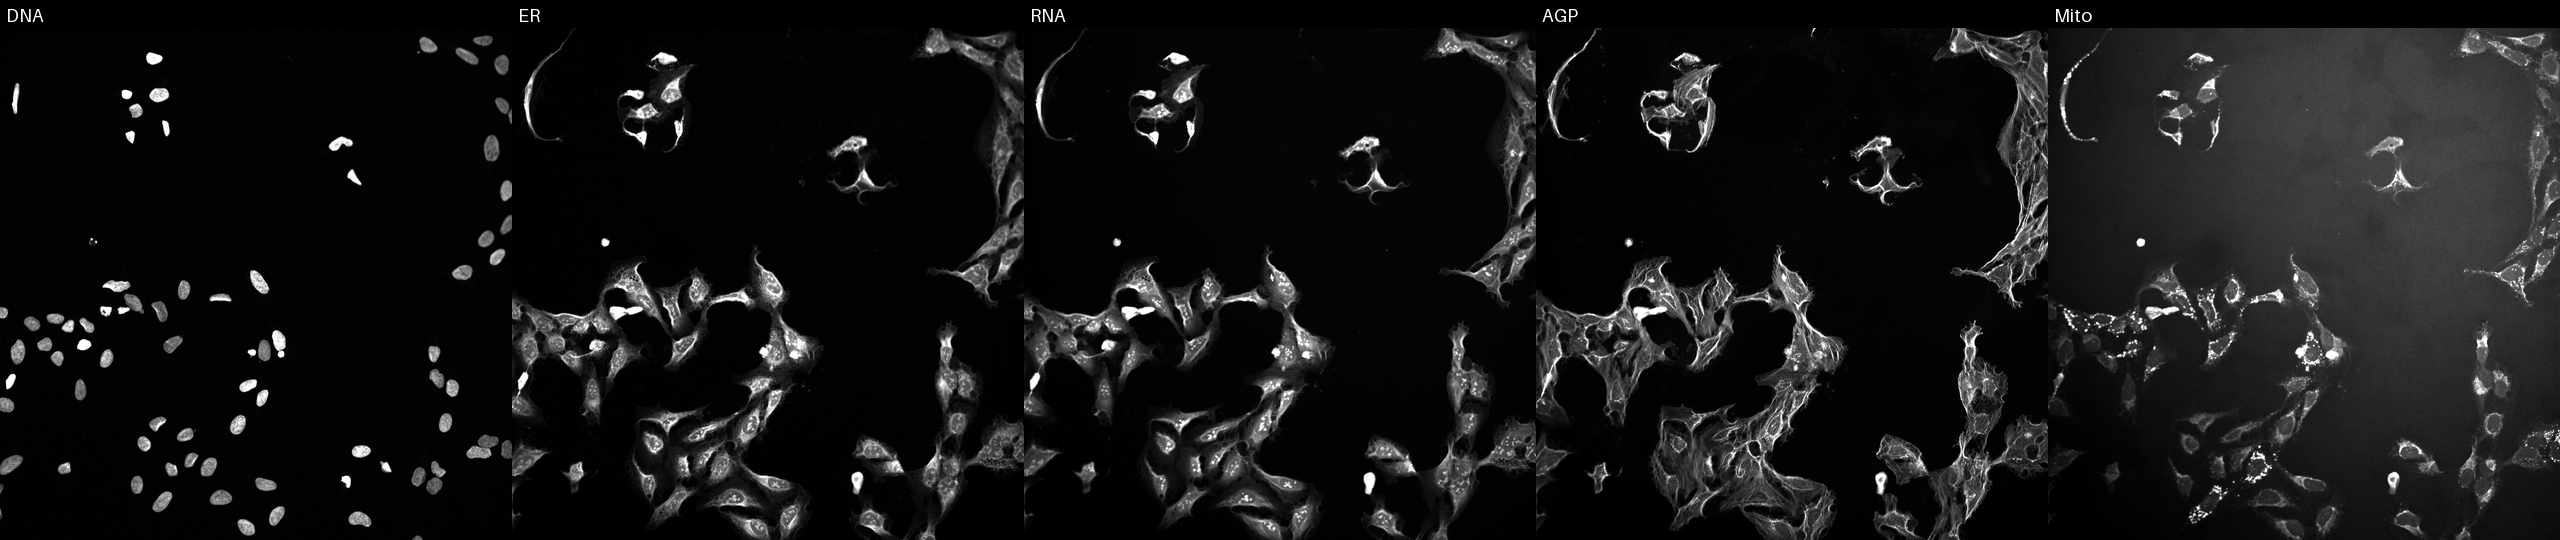
This image strip shows the five Cell Painting channels for a single field of U2OS cells exposed to a small-molecule compound. From left to right: Hoechst 33342, concanavalin A, SYTO 14, phalloidin and WGA, MitoTracker.